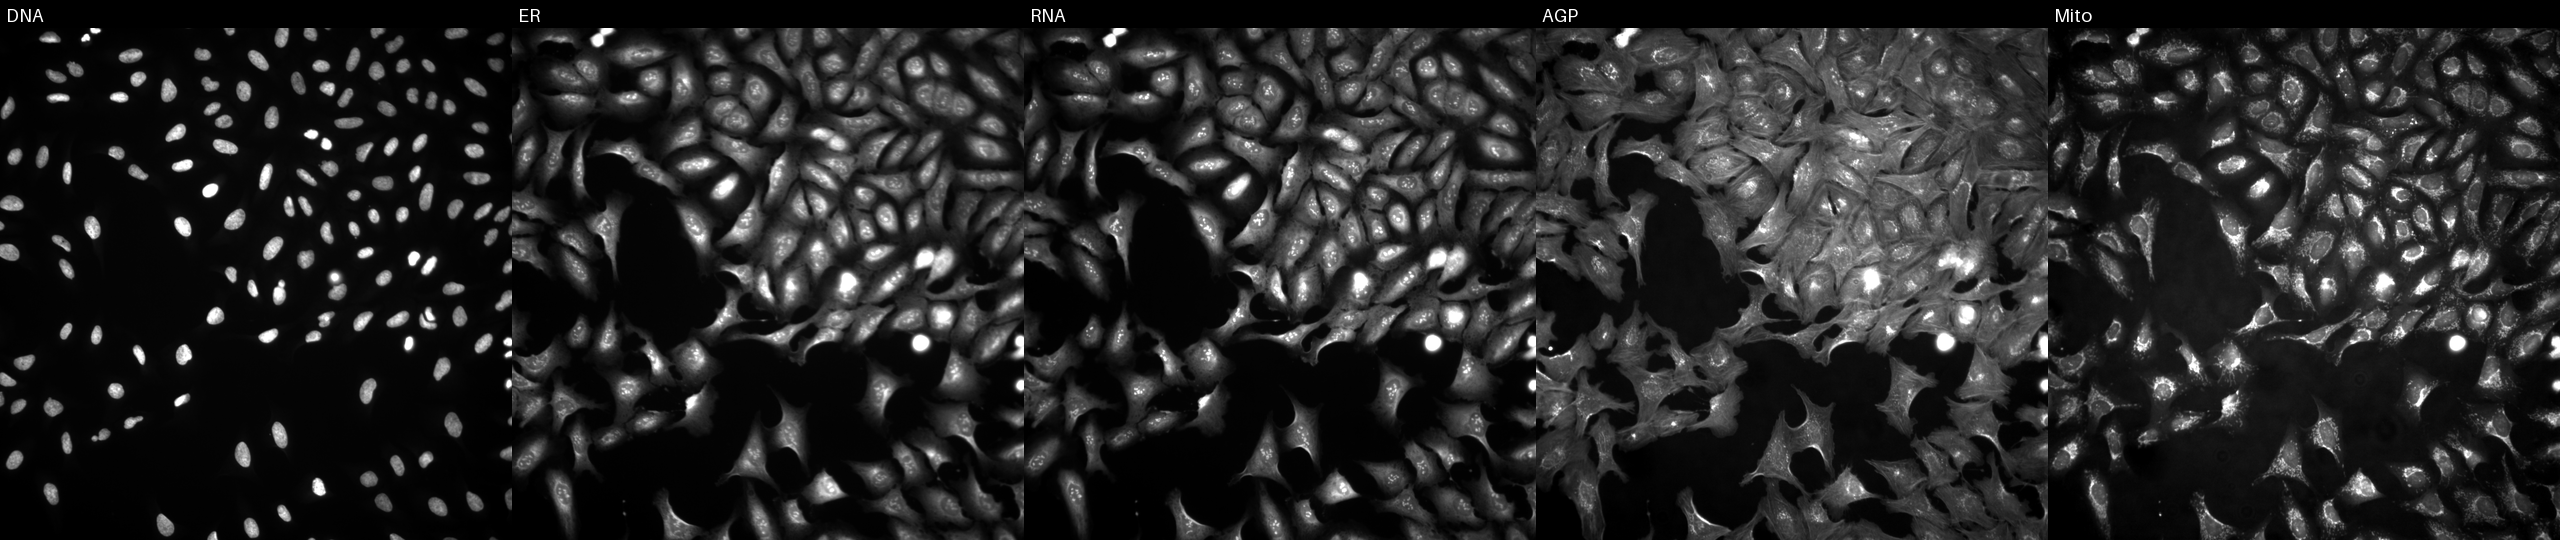
JUMP Cell Painting — ORF plate. U2OS cells with STAG3L4 overexpressed (ORF). From left to right: Hoechst 33342, concanavalin A, SYTO 14, phalloidin and WGA, MitoTracker.